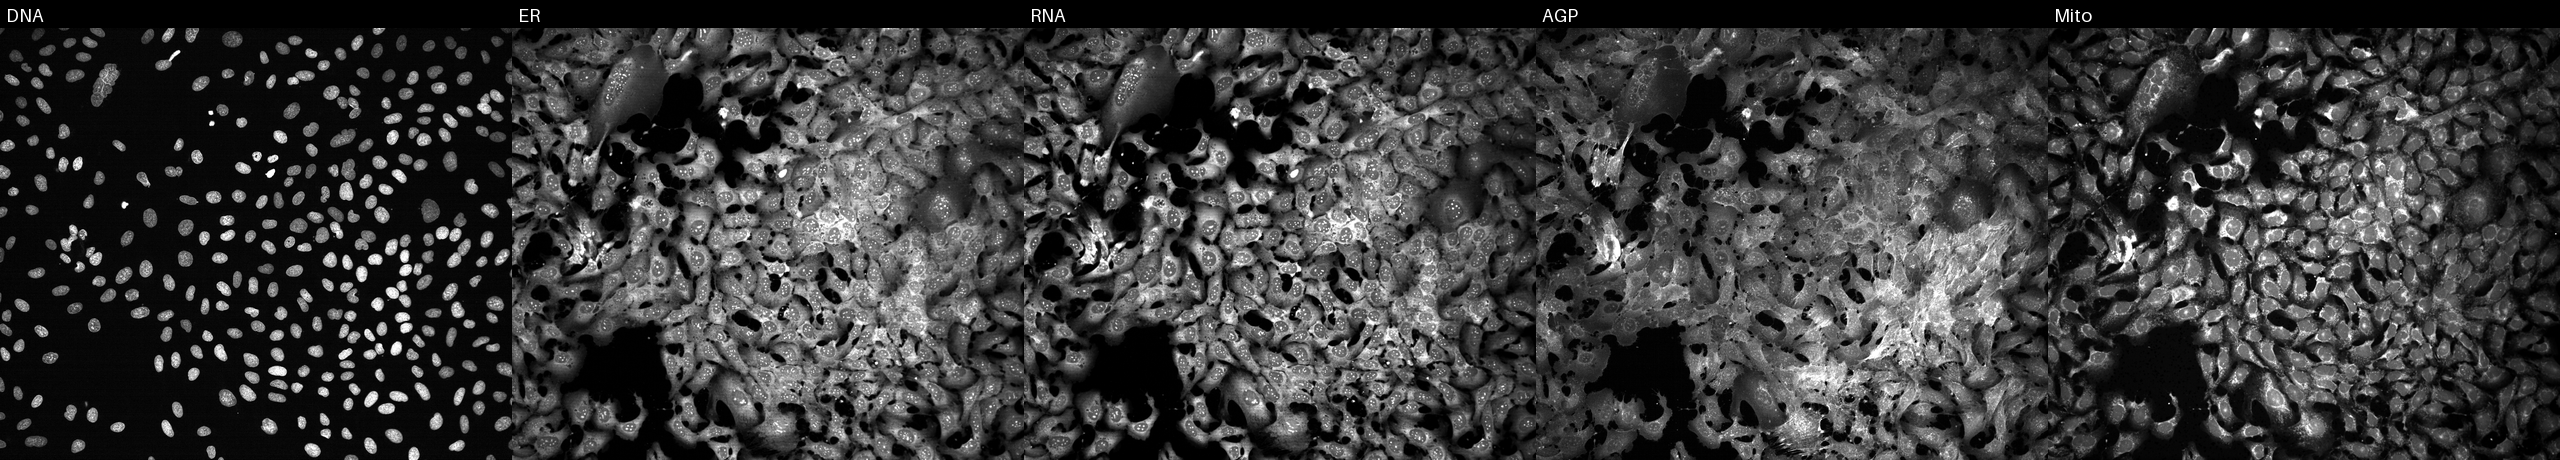
High-content fluorescence microscopy (Cell Painting). Cell line: U2OS. Perturbation: treated with FK-866 (positive-control compound) (JUMP id JCP2022_046054). Panels show, left to right, DNA (nuclei); ER (endoplasmic reticulum); RNA (nucleoli and cytoplasmic RNA); AGP (actin cytoskeleton, Golgi, and plasma membrane); Mito (mitochondria).